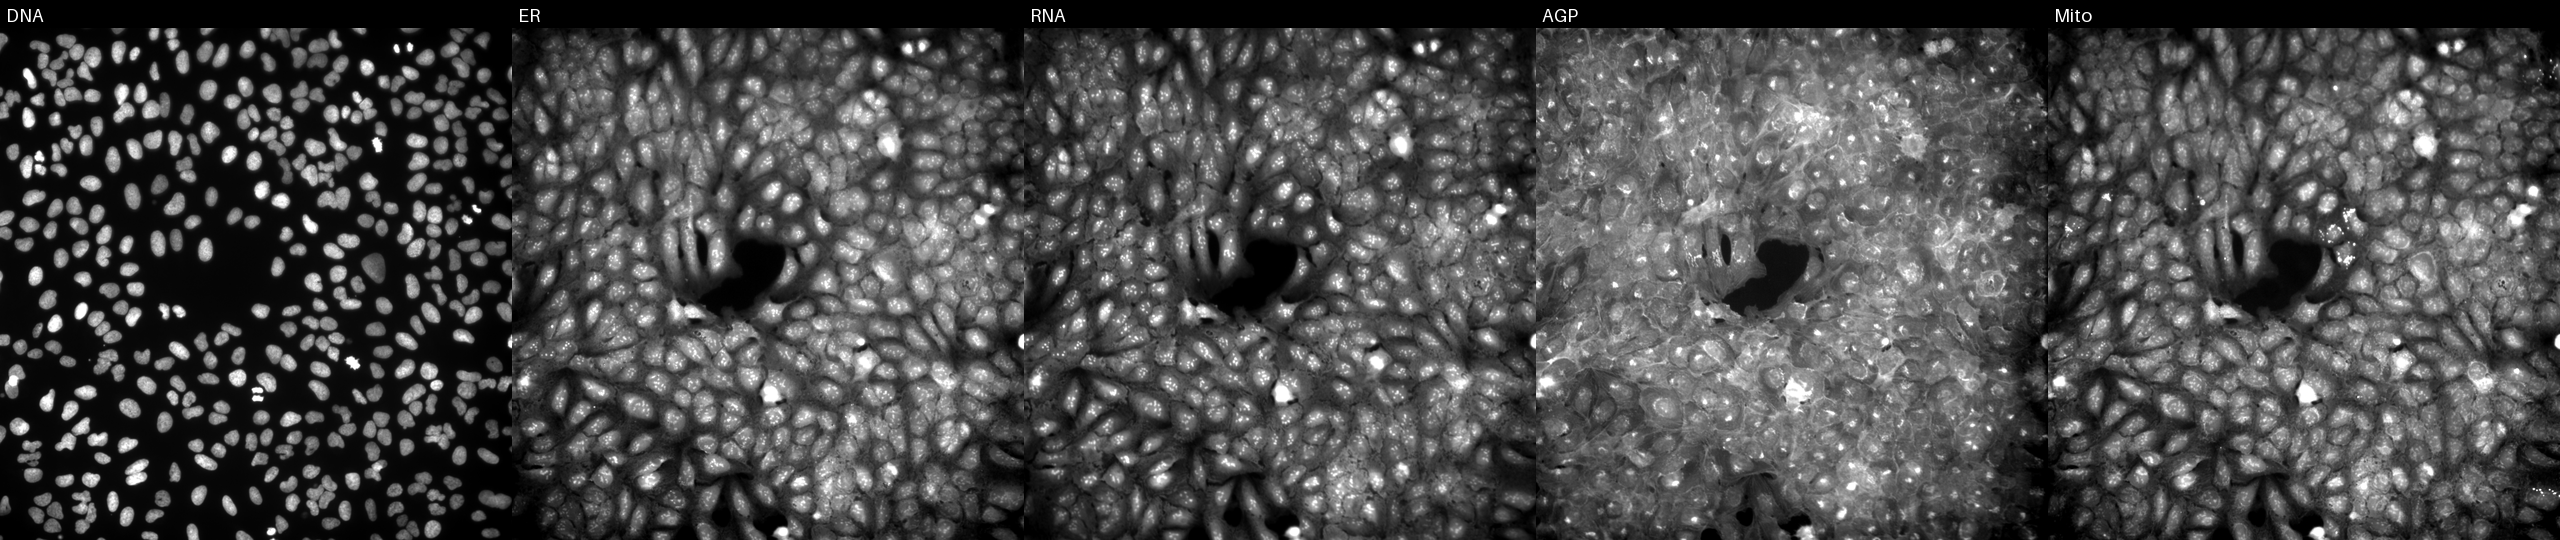
High-content fluorescence microscopy (Cell Painting). Cell line: U2OS. Perturbation: exposed to a small-molecule compound (InChIKey MWCIEMUDQFGNKL-UHFFFAOYSA-N) [SMILES: C=c1[nH]oc(=O)c1=Cc1ccc(OC)c(Br)c1] (JUMP id JCP2022_056914). From left to right: Hoechst 33342, concanavalin A, SYTO 14, phalloidin and WGA, MitoTracker.